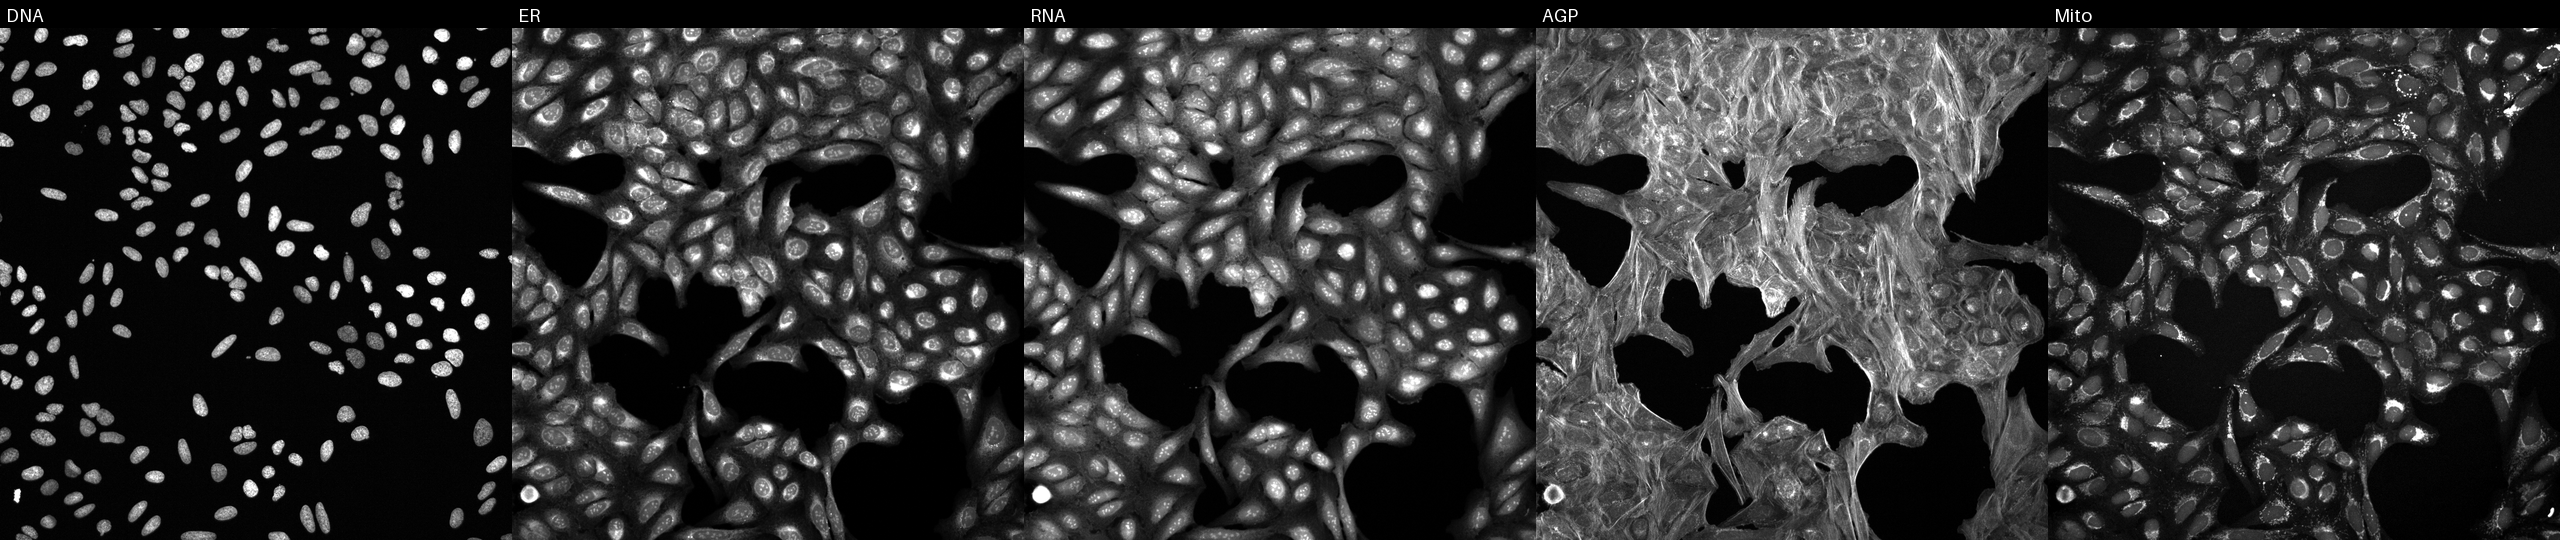
From left to right: DNA (nuclei); ER (endoplasmic reticulum); RNA (nucleoli and cytoplasmic RNA); AGP (actin cytoskeleton, Golgi, and plasma membrane); Mito (mitochondria). U2OS osteosarcoma cells exposed to DMSO alone as a negative control. Cell Painting assay, JUMP-CP dataset. Source 6, plate 110000293081, well N20.